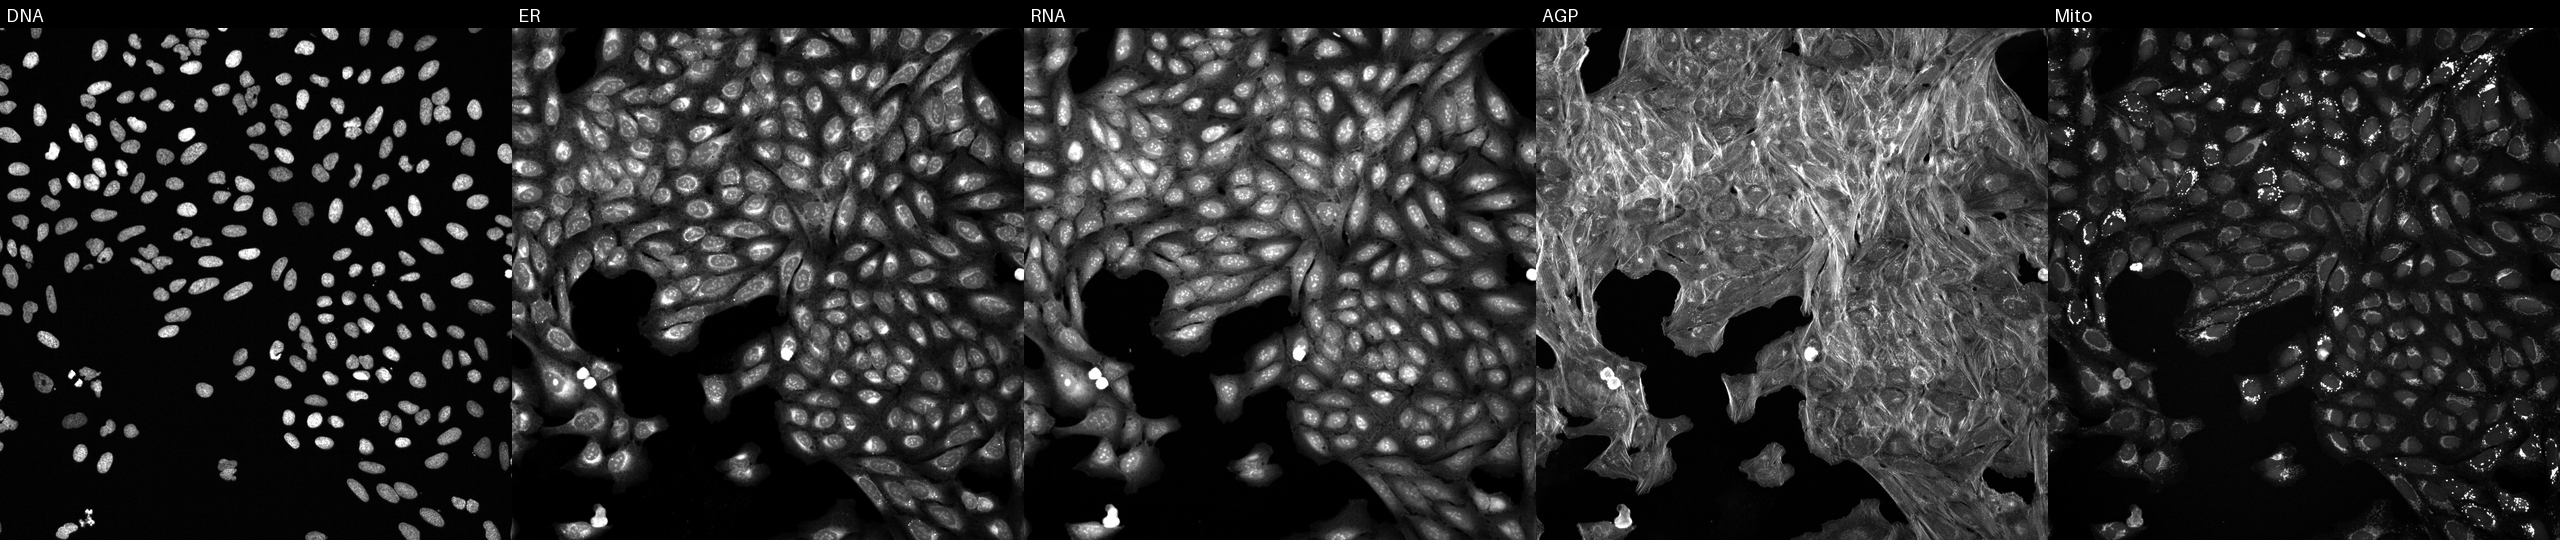
This image strip shows the five Cell Painting channels for a single field of U2OS cells exposed to a small-molecule compound (InChIKey RYEFFICCPKWYML-UHFFFAOYSA-N) (JUMP id JCP2022_081496). Channels (left→right): DNA (nuclei); ER (endoplasmic reticulum); RNA (nucleoli and cytoplasmic RNA); AGP (actin cytoskeleton, Golgi, and plasma membrane); Mito (mitochondria).